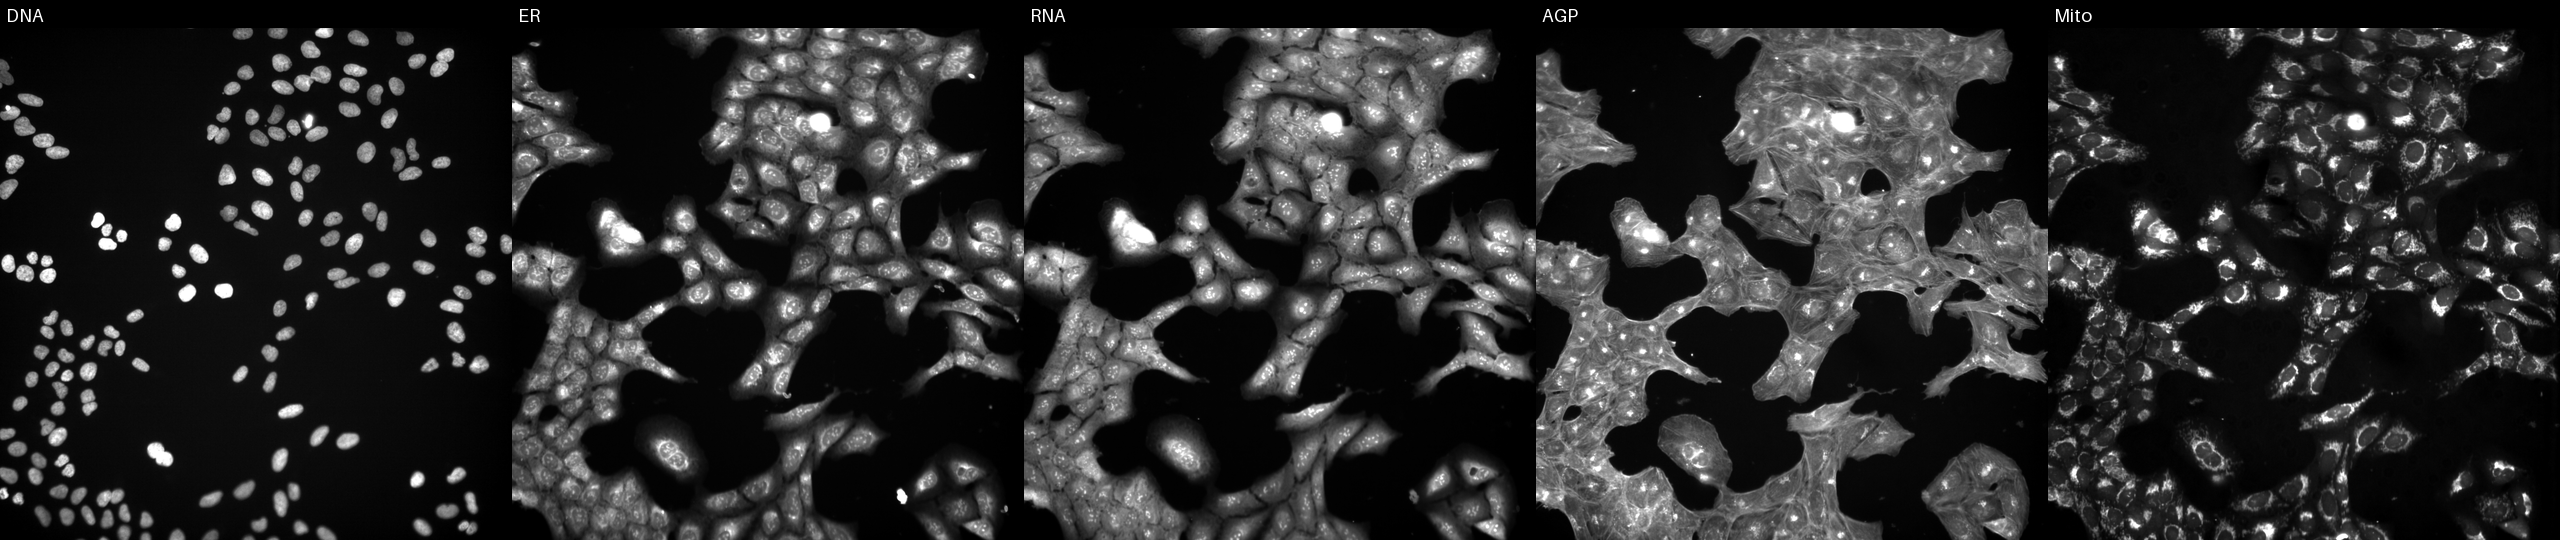
This image strip shows the five Cell Painting channels for a single field of U2OS cells treated with DMSO vehicle only (negative control). Channels (left→right): Hoechst 33342, concanavalin A, SYTO 14, phalloidin and WGA, MitoTracker.